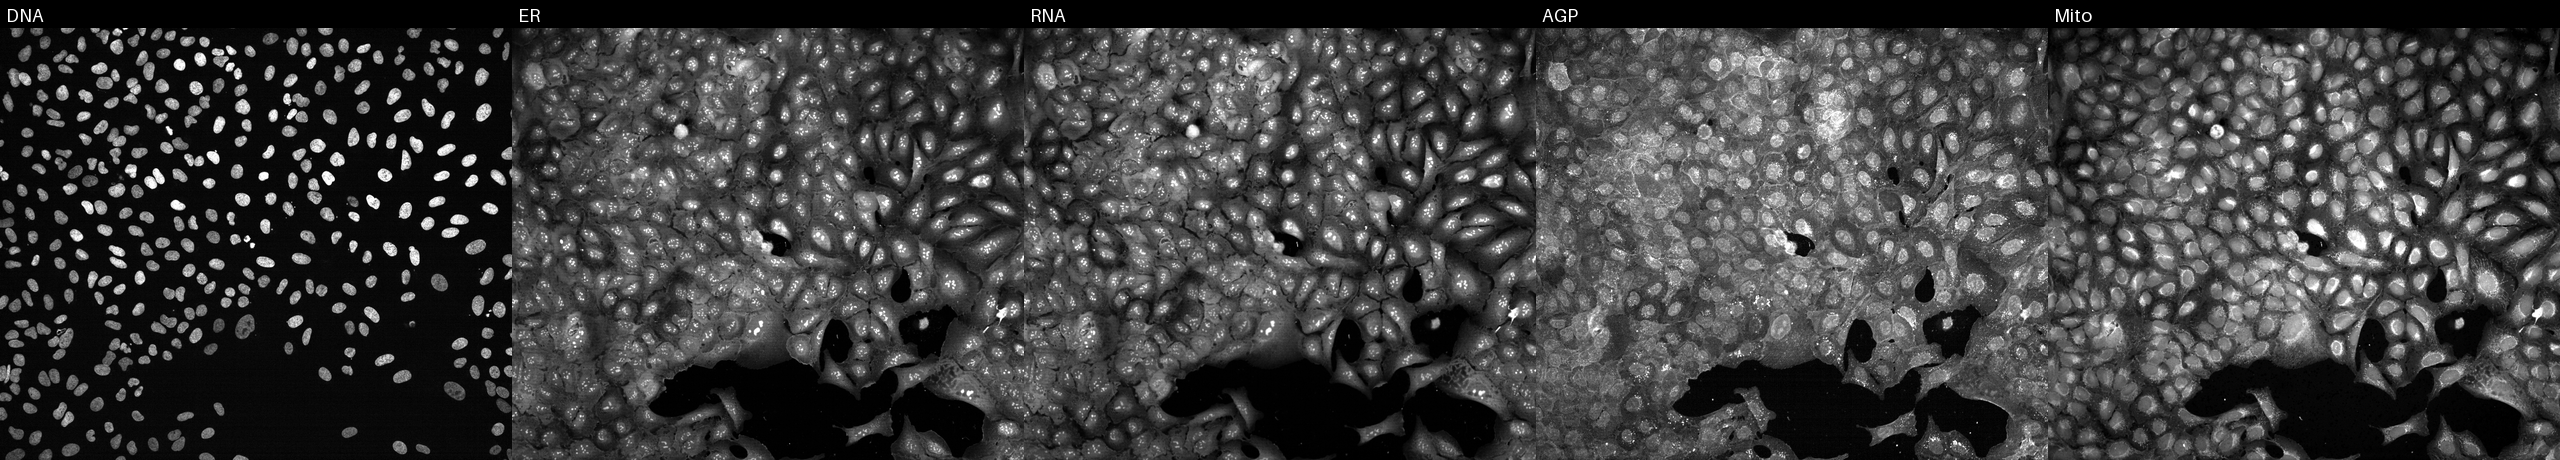
High-content fluorescence microscopy (Cell Painting). Cell line: U2OS. Perturbation: CRISPR-edited to disrupt TAPBP (JUMP id JCP2022_806954). Channels (left→right): Hoechst 33342, concanavalin A, SYTO 14, phalloidin and WGA, MitoTracker. Source 13, plate CP-CC9-R1-01, well P09.